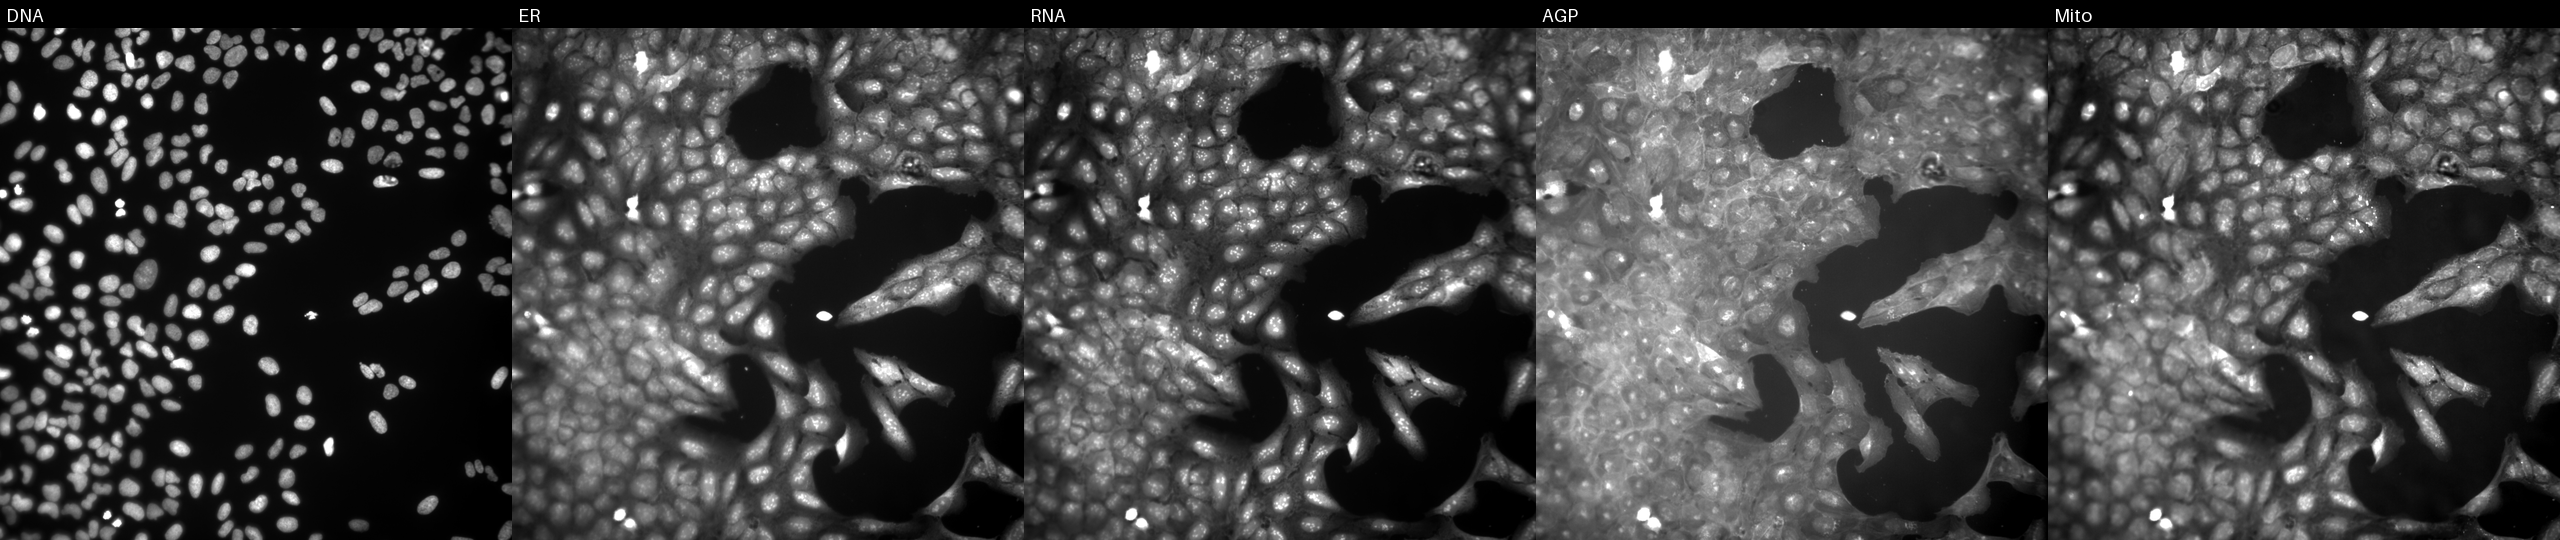
From left to right: DNA, ER, RNA, AGP, and Mito. U2OS osteosarcoma cells exposed to a small-molecule compound (InChIKey ZWKRGWCDZVHOAF-UHFFFAOYSA-N). Cell Painting assay, JUMP-CP dataset.